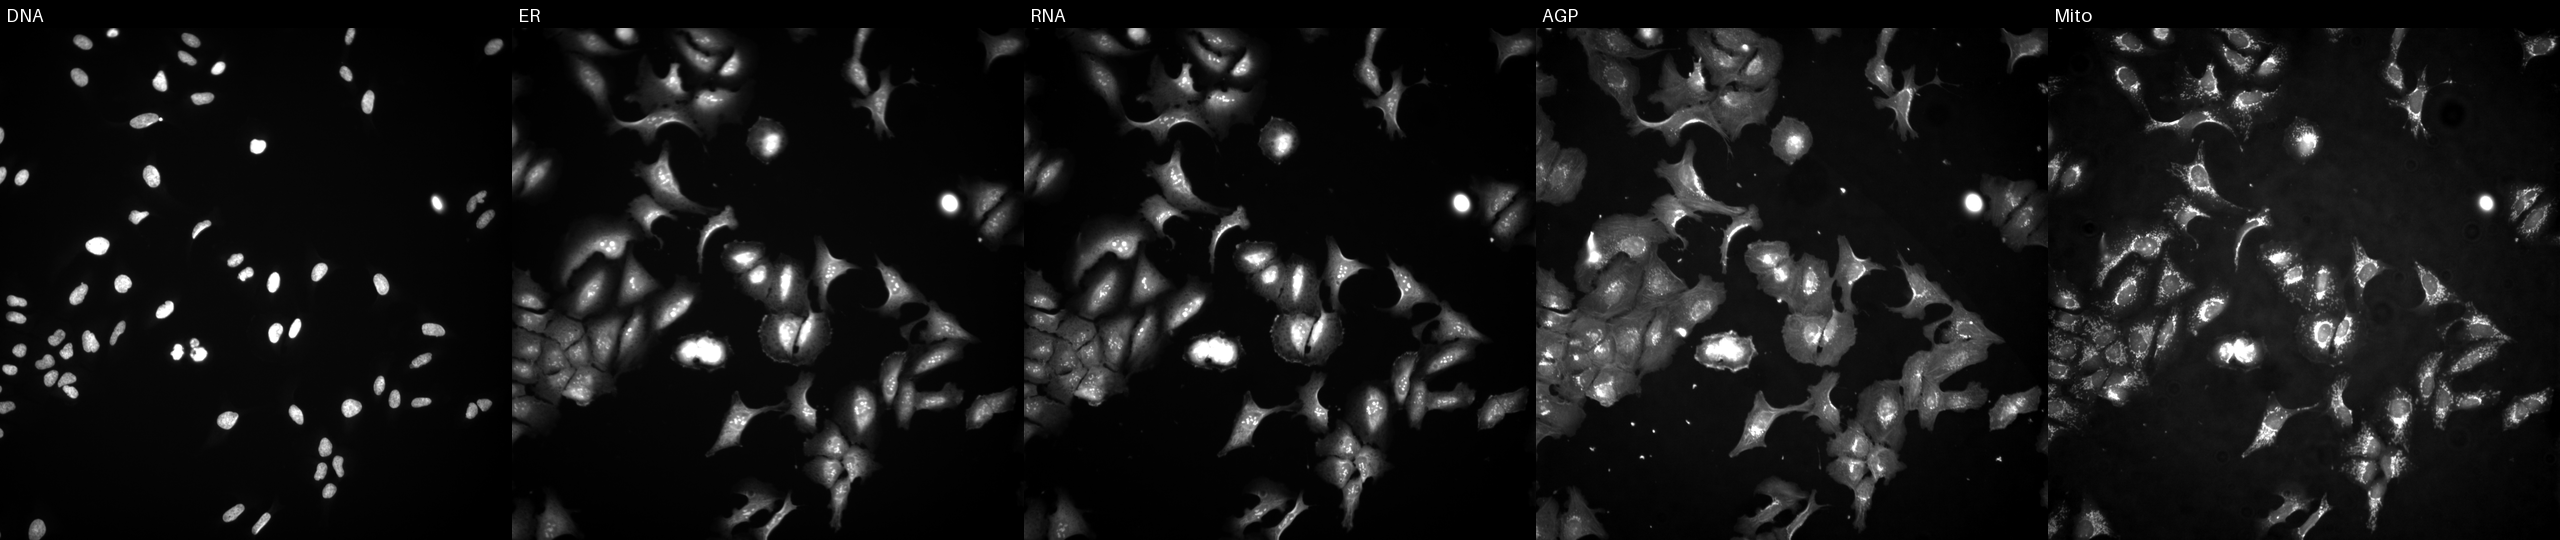
JUMP Cell Painting — ORF plate. U2OS cells transduced with an ORF construct for TSC22D3. Panels show, left to right, DNA (nuclei); ER (endoplasmic reticulum); RNA (nucleoli and cytoplasmic RNA); AGP (actin cytoskeleton, Golgi, and plasma membrane); Mito (mitochondria).